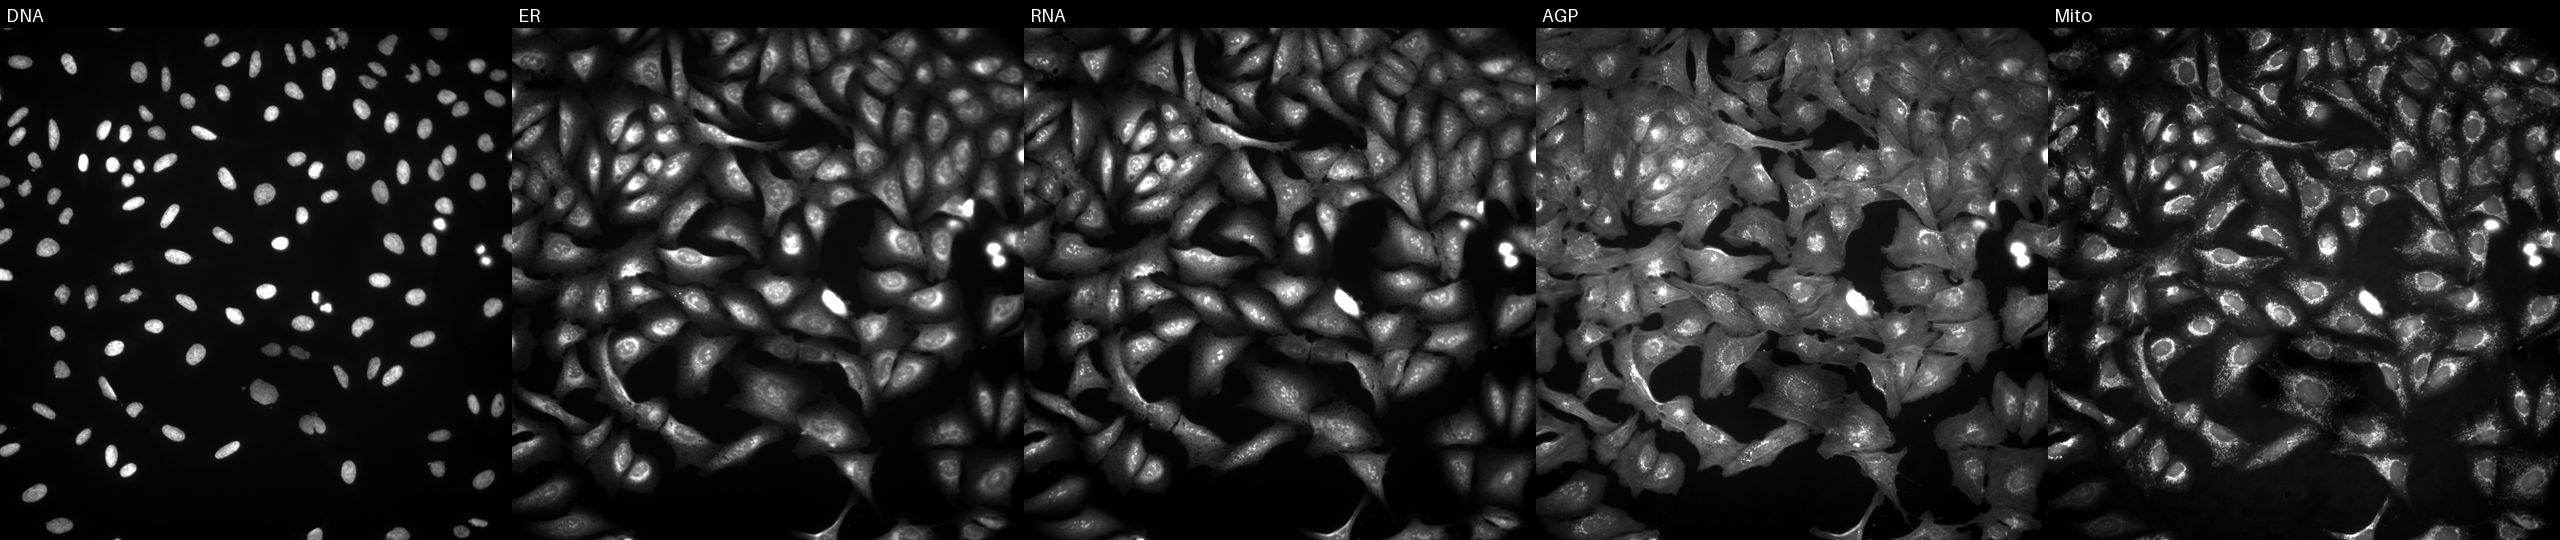
JUMP Cell Painting — ORF plate. U2OS cells expressing HcRed (ORF negative control) (JUMP id JCP2022_915129). Panels show, left to right, DNA, ER, RNA, AGP, and Mito. Source 4, plate BR00124790, well E21.